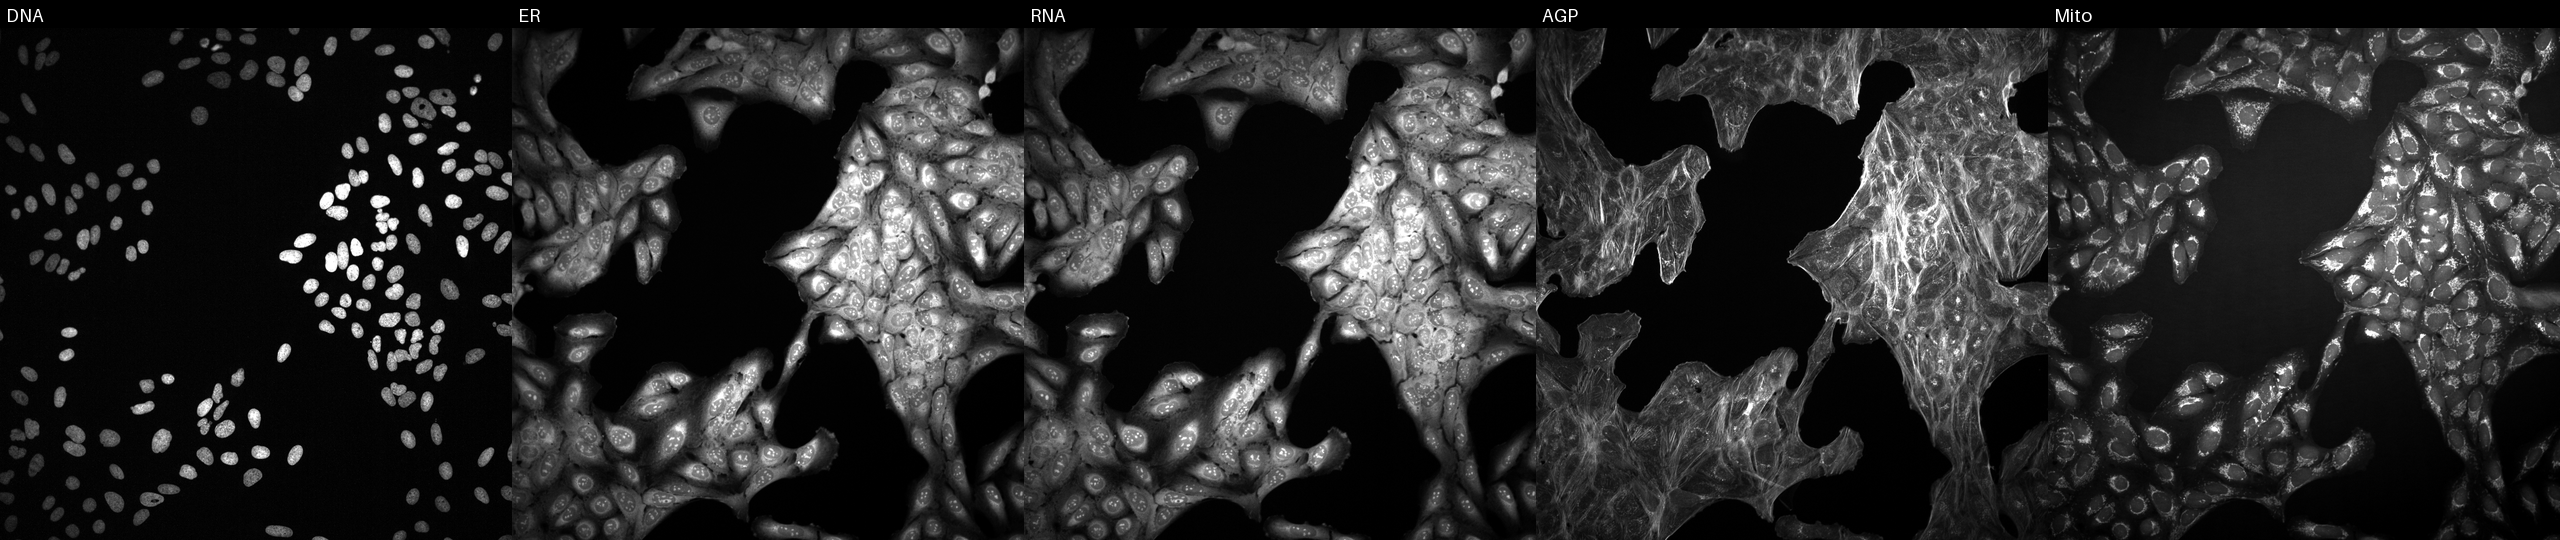
Channels (left→right): Hoechst 33342, concanavalin A, SYTO 14, phalloidin and WGA, MitoTracker. U2OS osteosarcoma cells treated with DMSO vehicle only (negative control). Cell Painting assay, JUMP-CP dataset. Source 2, plate 1053597936, well P24.